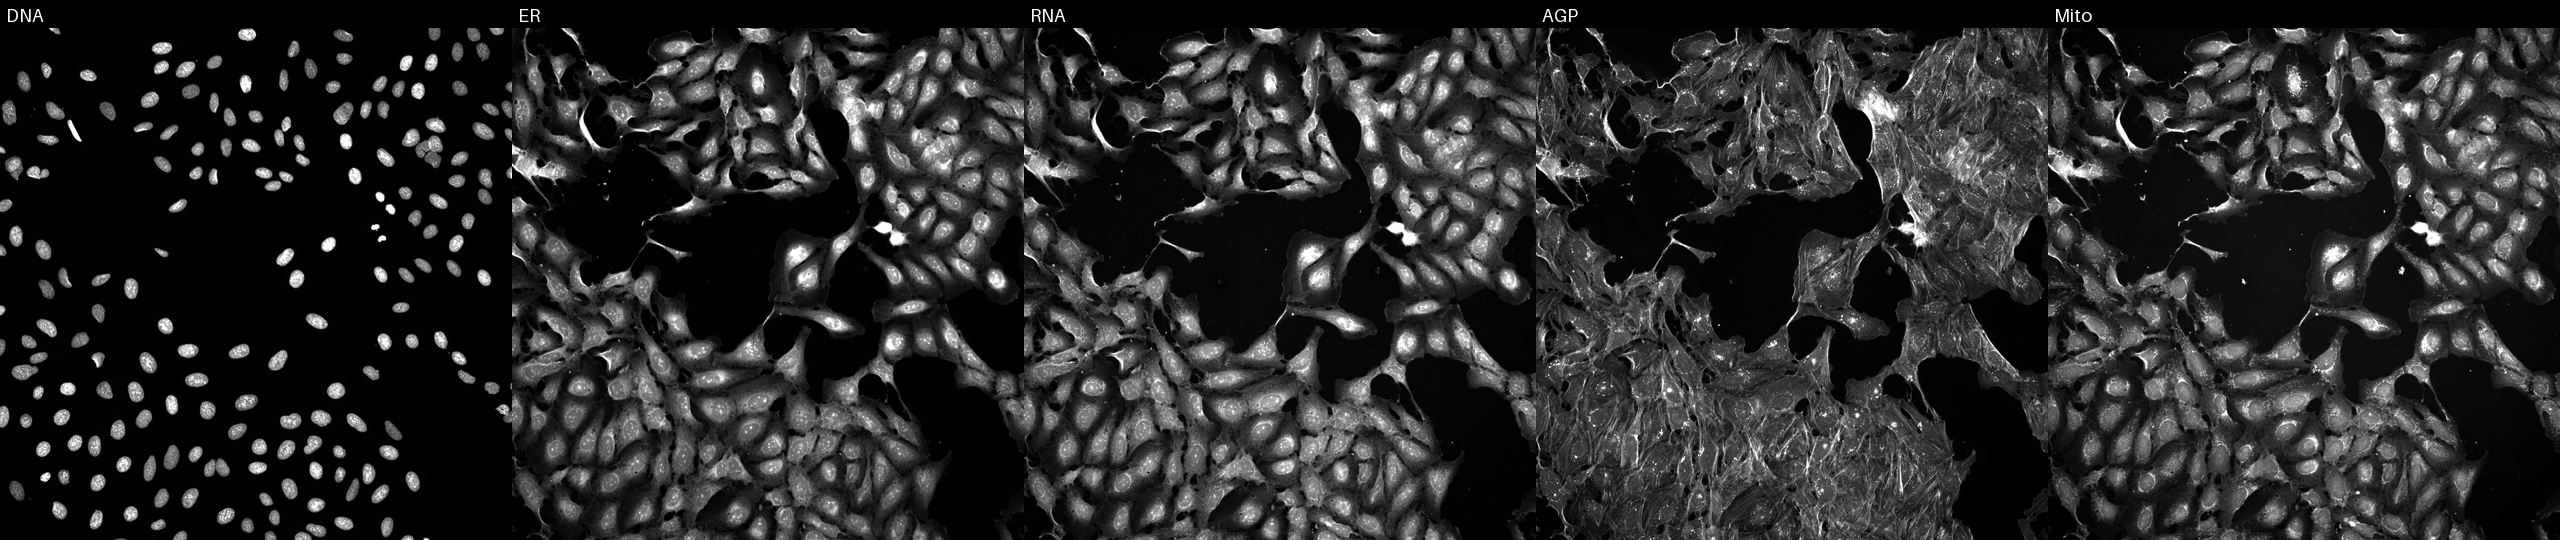
High-content fluorescence microscopy (Cell Painting). Cell line: U2OS. Perturbation: exposed to the positive-control compound FK-866 (JUMP id JCP2022_046054). From left to right: DNA, ER, RNA, AGP, and Mito.